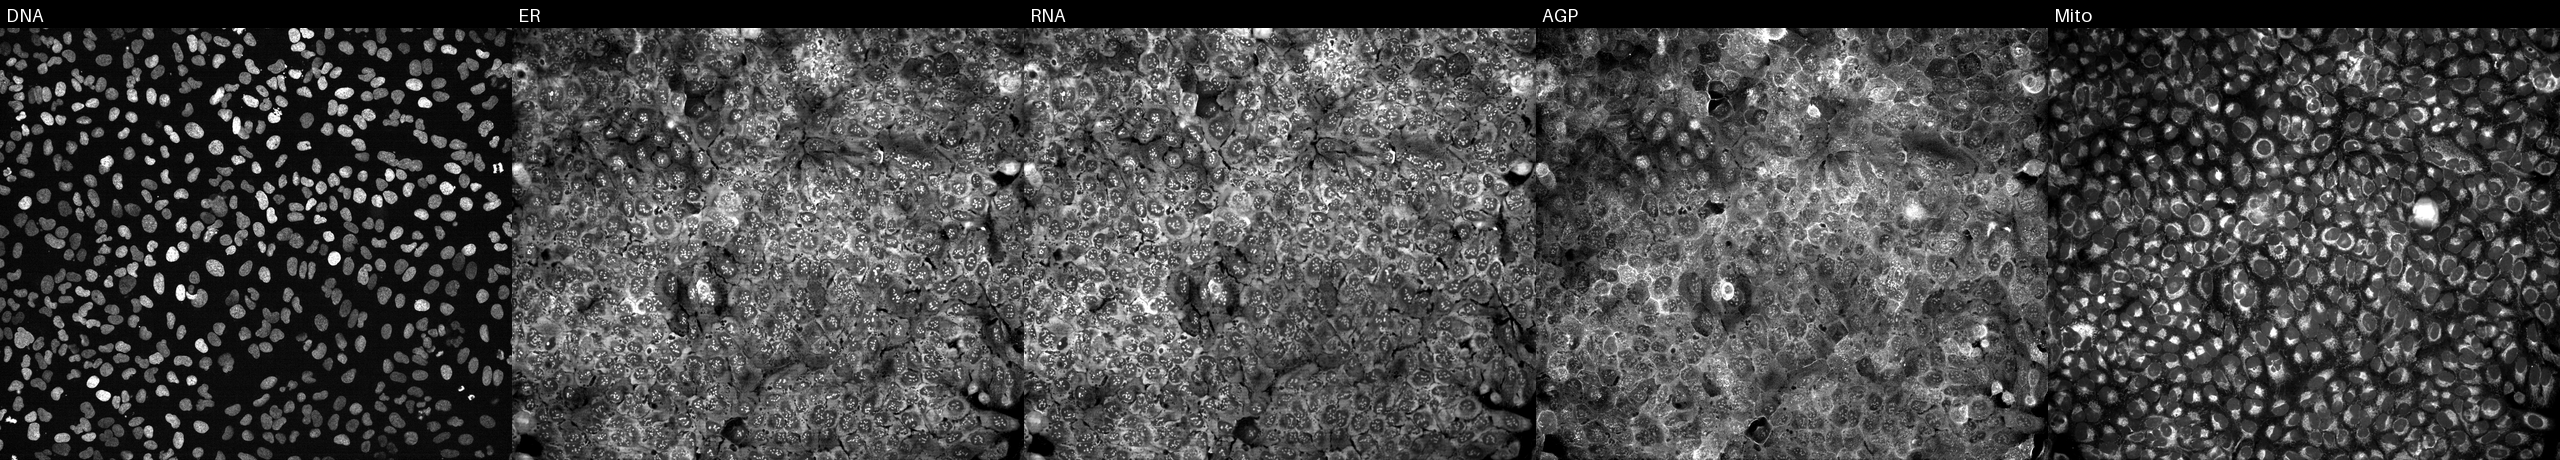
Five-channel Cell Painting image of U2OS cells CRISPR-edited to disrupt DIAPH3 (JUMP id JCP2022_801813). The five panels, left to right, show DNA, ER, RNA, AGP, and Mito. Source 13, plate CP-CC9-R4-04, well L15.